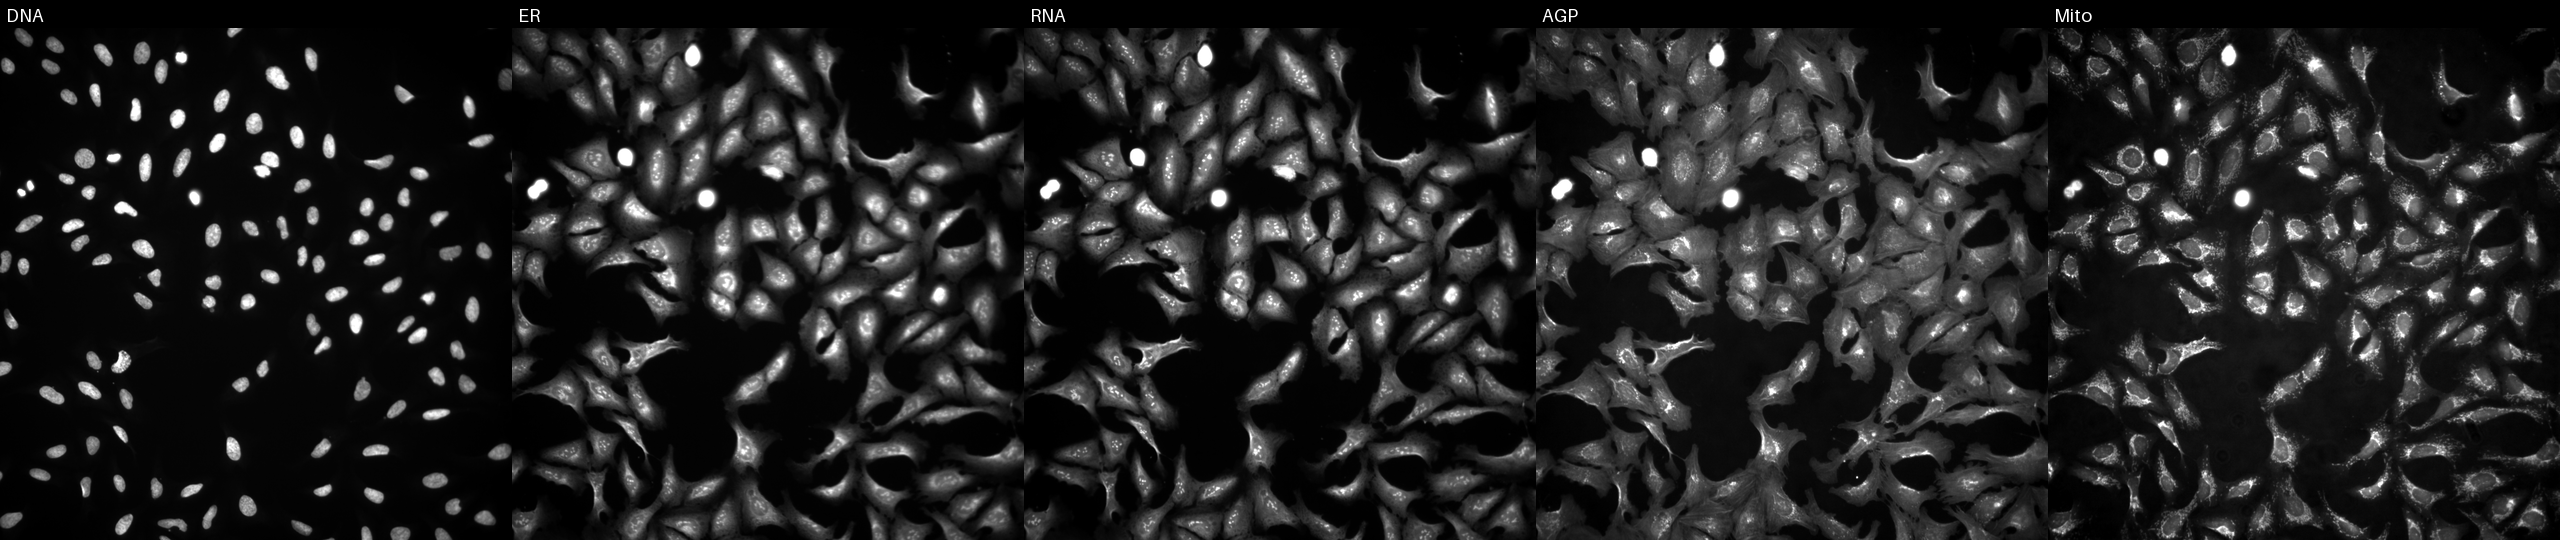
This image strip shows the five Cell Painting channels for a single field of U2OS cells with PPIL2 overexpressed (ORF) (JUMP id JCP2022_907413). From left to right: Hoechst 33342, concanavalin A, SYTO 14, phalloidin and WGA, MitoTracker.